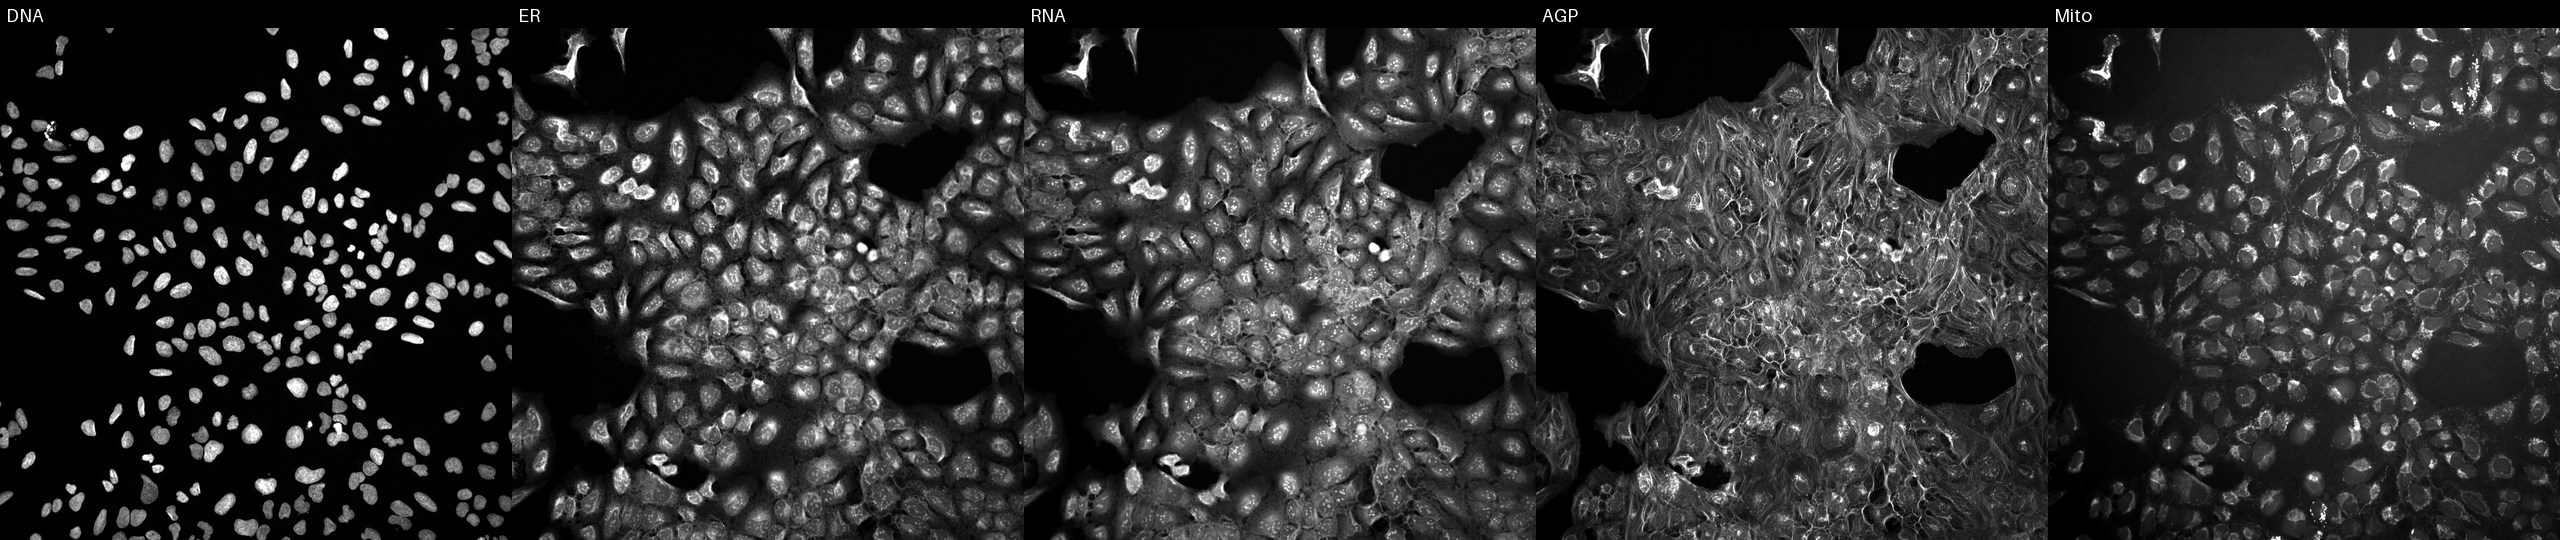
U2OS cells, Cell Painting assay, in an empty control well (no perturbation) (JUMP id JCP2022_999999). From left to right: DNA (nuclei); ER (endoplasmic reticulum); RNA (nucleoli and cytoplasmic RNA); AGP (actin cytoskeleton, Golgi, and plasma membrane); Mito (mitochondria). Each panel is percentile-stretched 16-bit fluorescence. Source 10, plate Dest210531-152324, well J14.